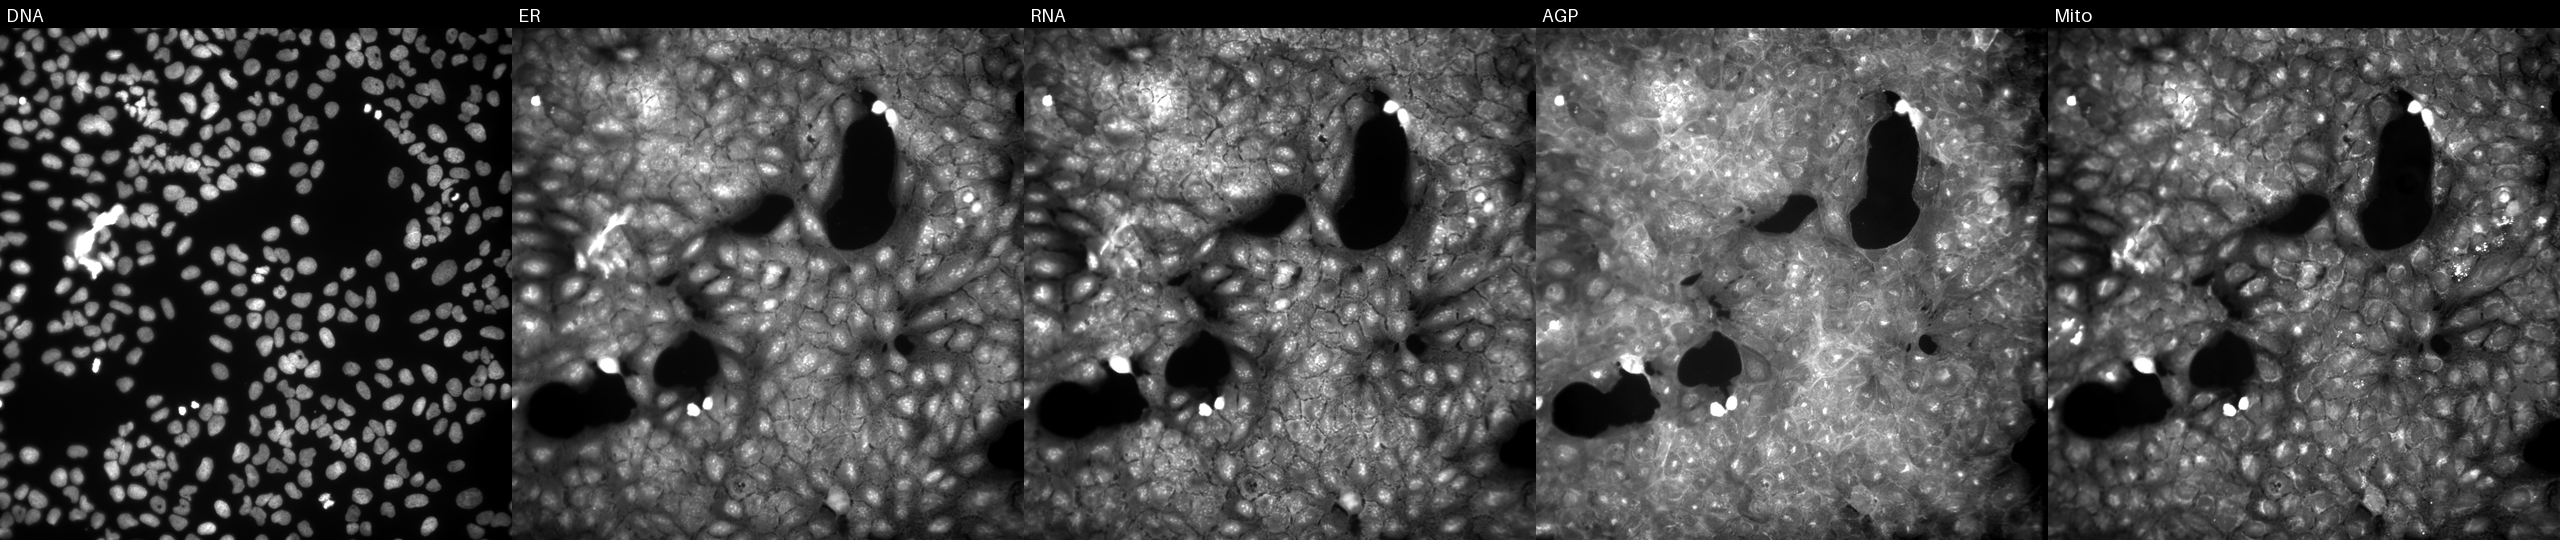
U2OS cells, Cell Painting assay, exposed to a small-molecule compound (InChIKey SDSZHYWMQMNLID-UHFFFAOYSA-N) (JUMP id JCP2022_082529). The five panels, left to right, show DNA, ER, RNA, AGP, and Mito. Each panel is percentile-stretched 16-bit fluorescence. Source 9, plate GR00003381, well K46.